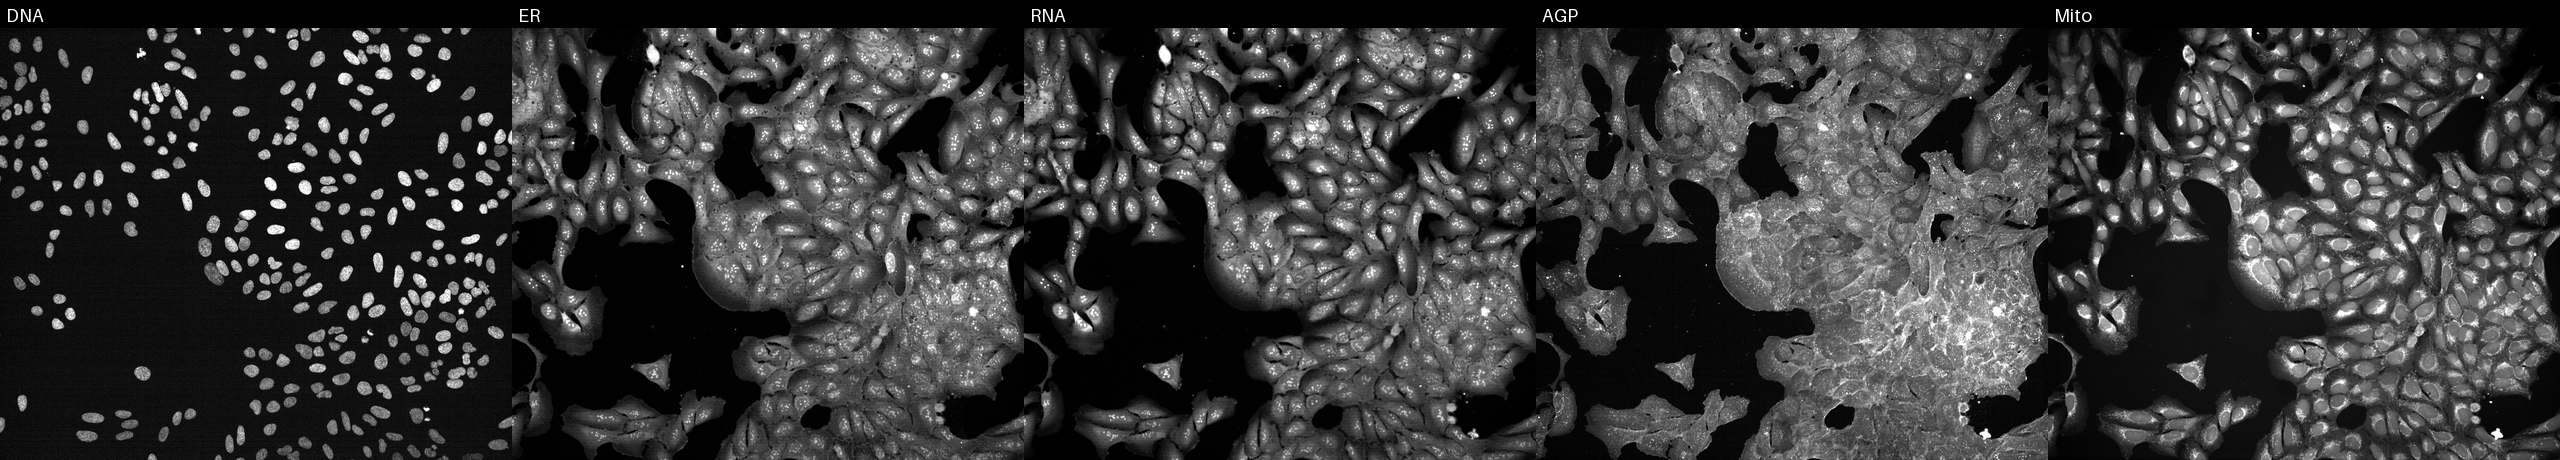
JUMP Cell Painting — TARGET2 plate. U2OS cells treated with DMSO vehicle only (negative control) (JUMP id JCP2022_033924). The five panels, left to right, show DNA, ER, RNA, AGP, and Mito. Source 7, plate CP2-SC1-25, well N06.